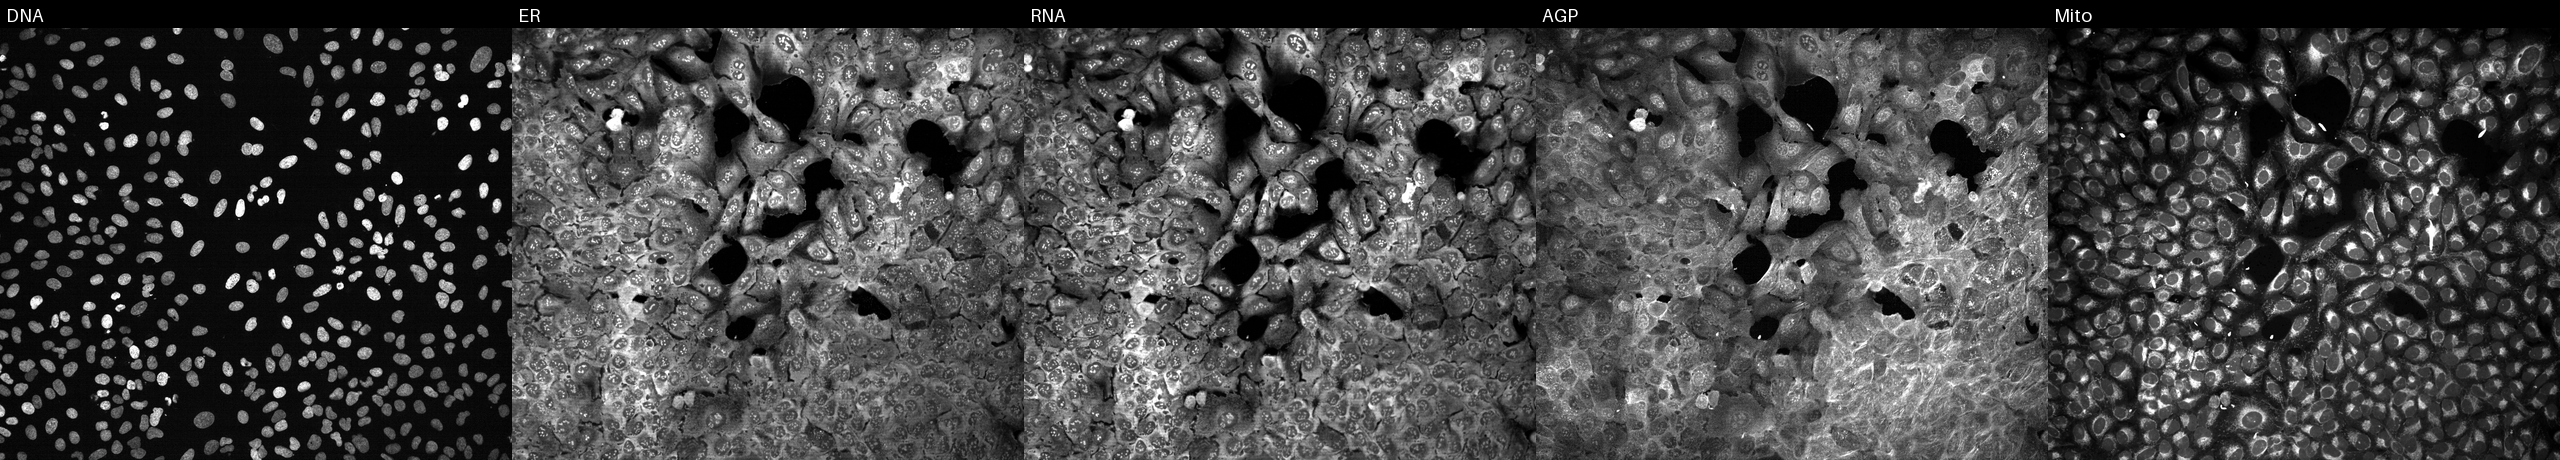
High-content fluorescence microscopy (Cell Painting). Cell line: U2OS. Perturbation: with RAB9A knocked out by CRISPR (JUMP id JCP2022_805789). The five panels, left to right, show DNA, ER, RNA, AGP, and Mito. Source 13, plate CP-CC9-R2-01, well O19.